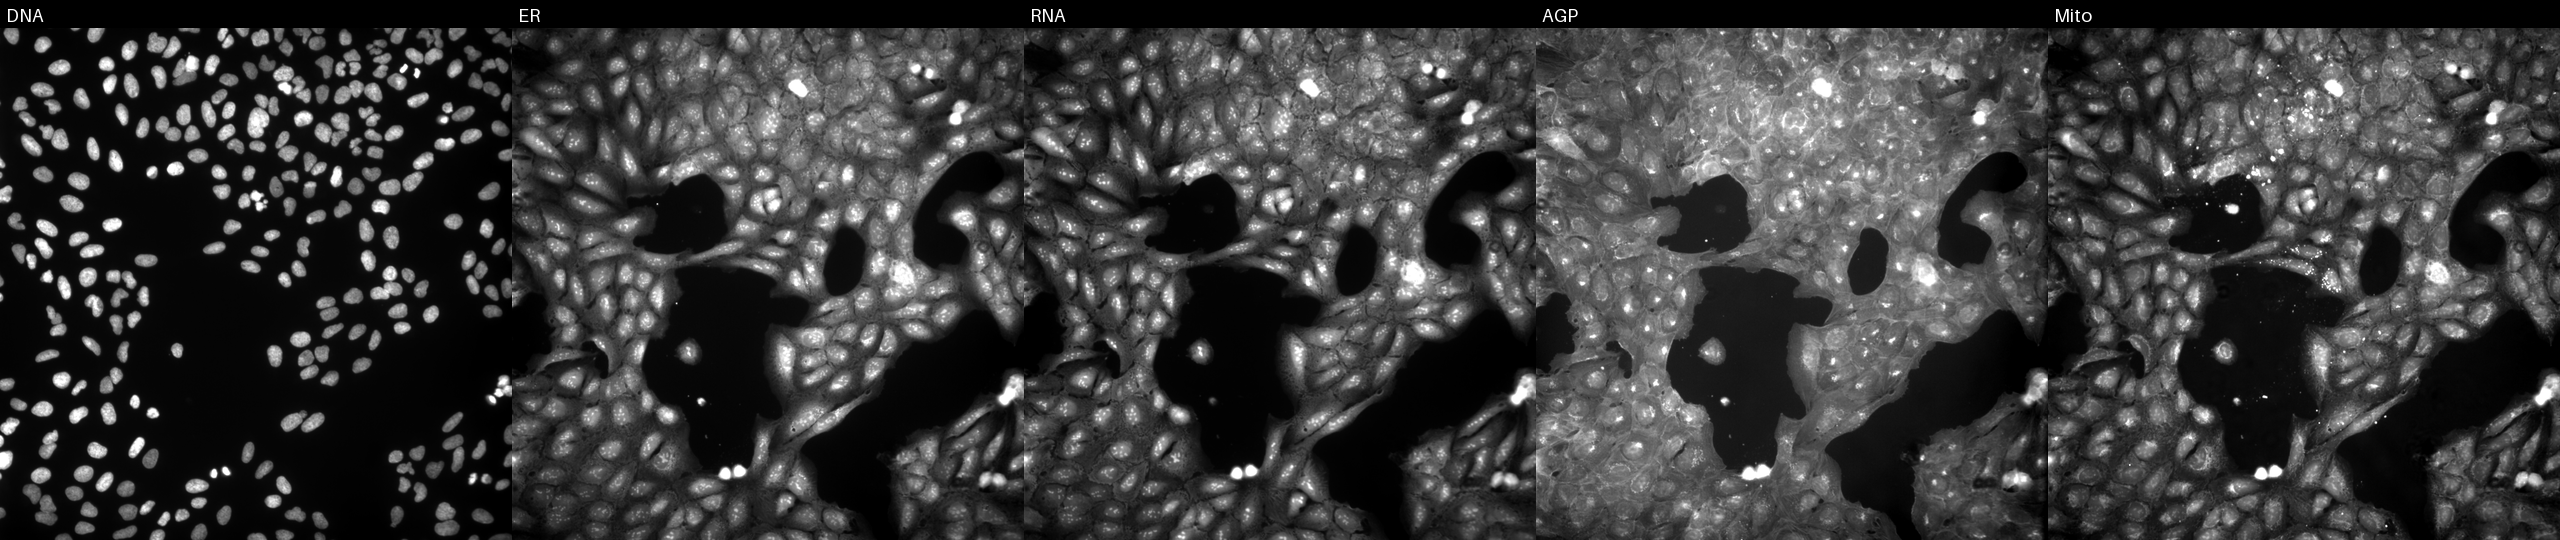
JUMP Cell Painting — COMPOUND plate. U2OS cells perturbed with a small-molecule compound (InChIKey LMGCNSZBVIPYHM-UHFFFAOYSA-N) [SMILES: O=C(Nc1cccc([N+](=O)[O-])c1)Nc1cccc([N+](=O)[O-])c1] (JUMP id JCP2022_050350). Channels (left→right): DNA (nuclei); ER (endoplasmic reticulum); RNA (nucleoli and cytoplasmic RNA); AGP (actin cytoskeleton, Golgi, and plasma membrane); Mito (mitochondria).